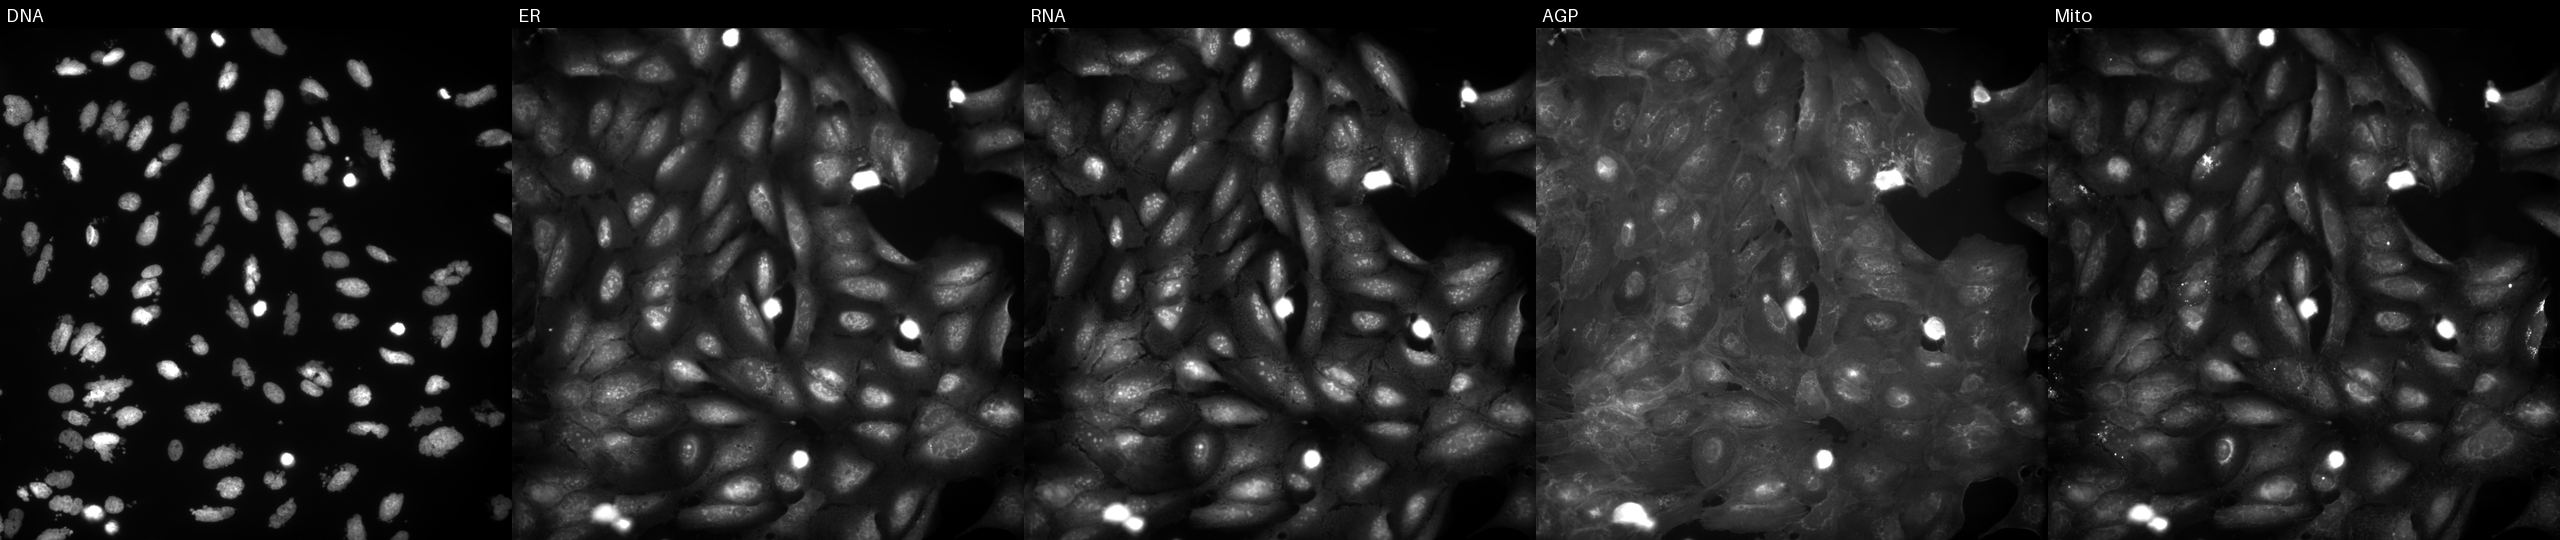
High-content fluorescence microscopy (Cell Painting). Cell line: U2OS. Perturbation: treated with AMG900 (positive-control compound). From left to right: DNA, ER, RNA, AGP, and Mito. Source 9, plate GR00003381, well Z24.